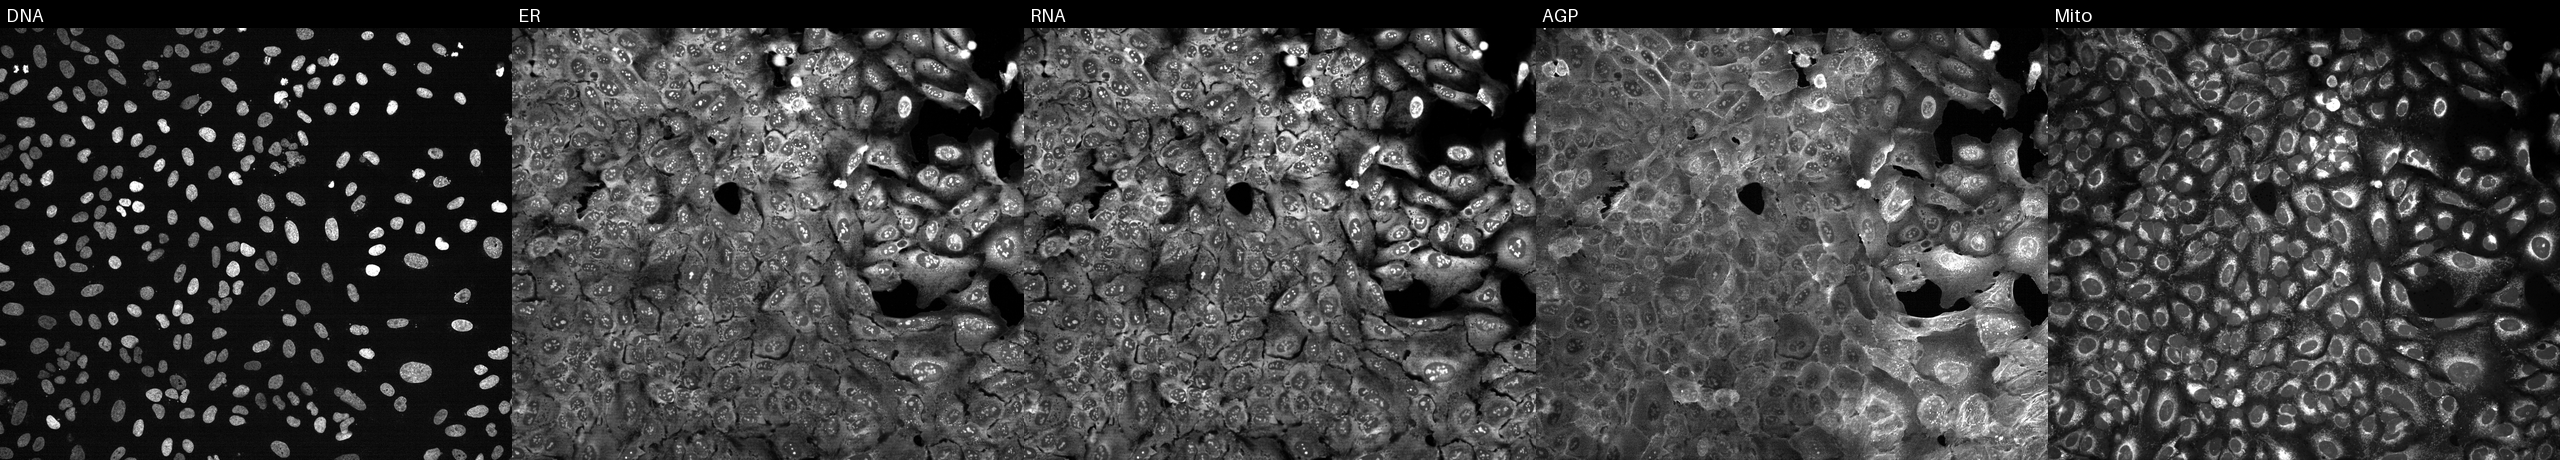
JUMP Cell Painting — CRISPR plate. U2OS cells with SPNS1 knocked out by CRISPR (JUMP id JCP2022_806743). From left to right: Hoechst 33342, concanavalin A, SYTO 14, phalloidin and WGA, MitoTracker. Source 13, plate CP-CC9-R2-02, well A08.